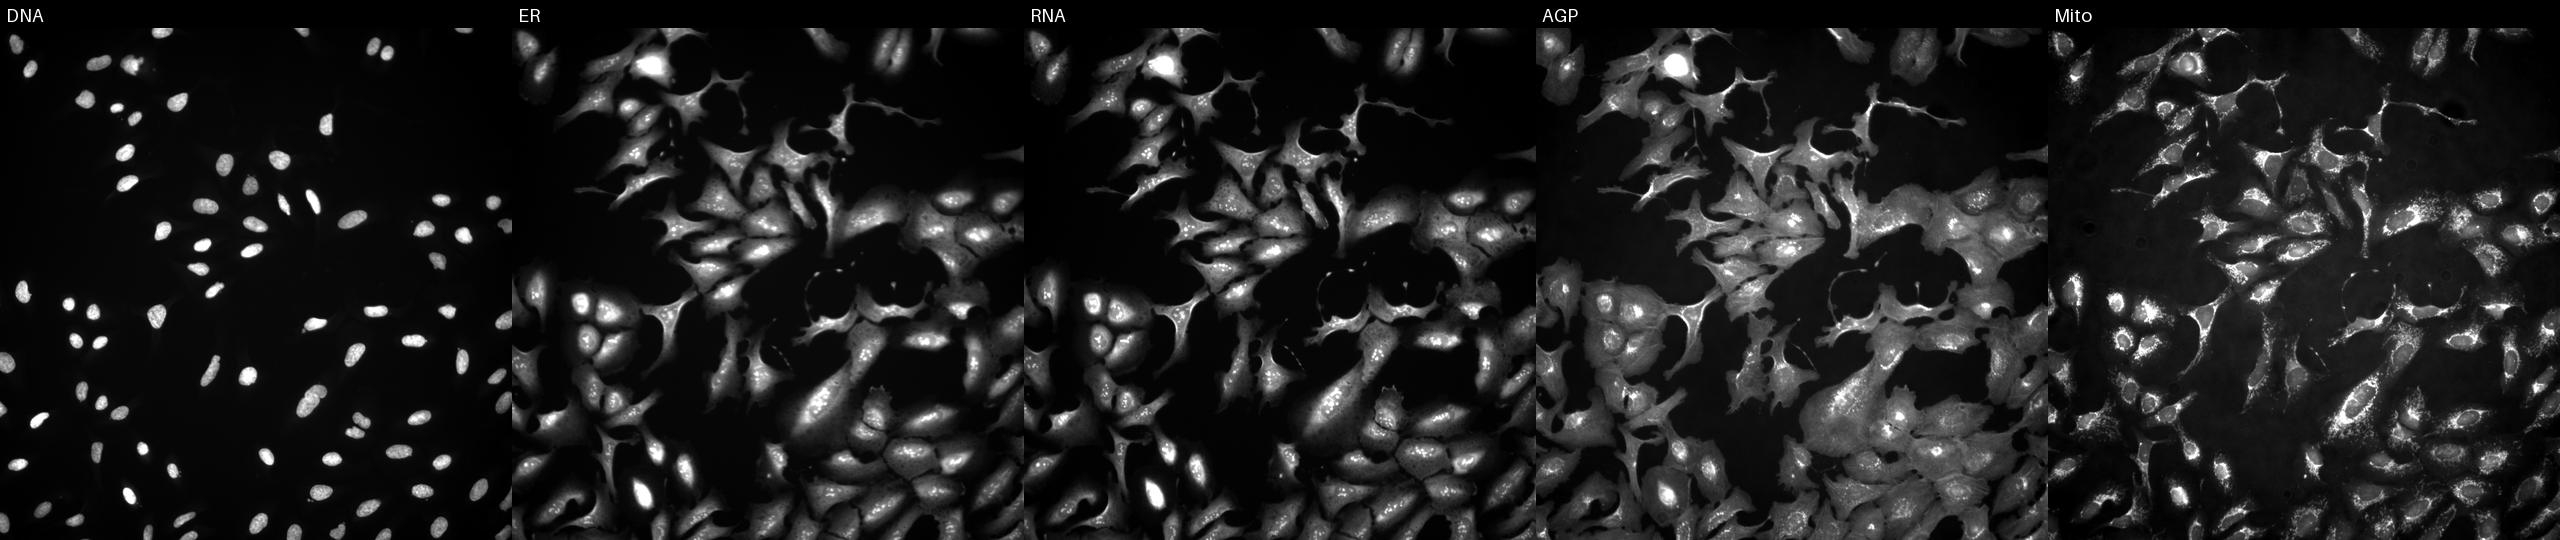
U2OS cells, Cell Painting assay, with ZNF563 overexpressed (ORF) (JUMP id JCP2022_904682). Panels show, left to right, DNA, ER, RNA, AGP, and Mito. Each panel is percentile-stretched 16-bit fluorescence. Source 4, plate BR00117035, well F11.